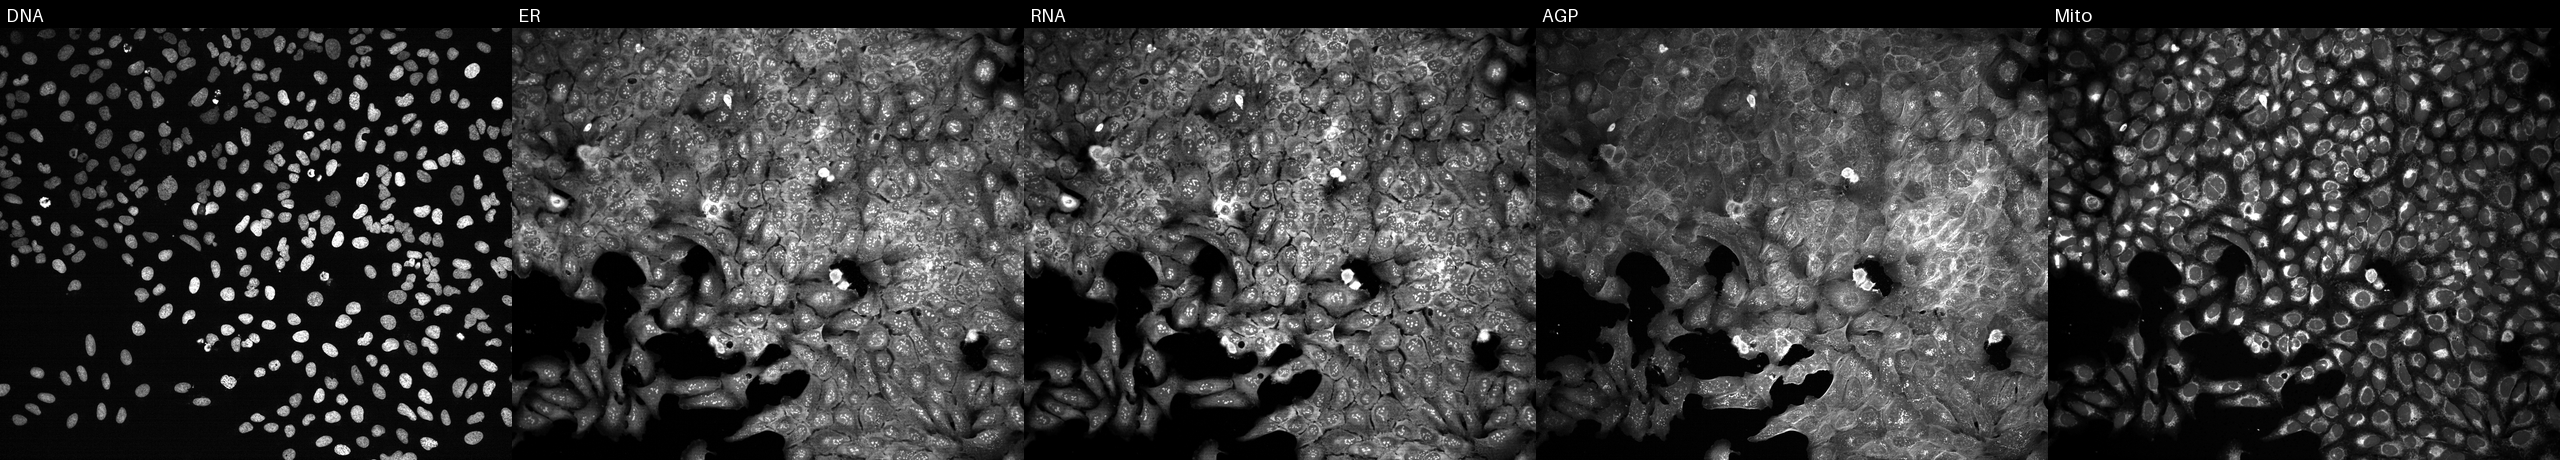
This image strip shows the five Cell Painting channels for a single field of U2OS cells with PAPPA knocked out by CRISPR (JUMP id JCP2022_804914). The five panels, left to right, show DNA (nuclei); ER (endoplasmic reticulum); RNA (nucleoli and cytoplasmic RNA); AGP (actin cytoskeleton, Golgi, and plasma membrane); Mito (mitochondria). Source 13, plate CP-CC9-R6-19, well H19.